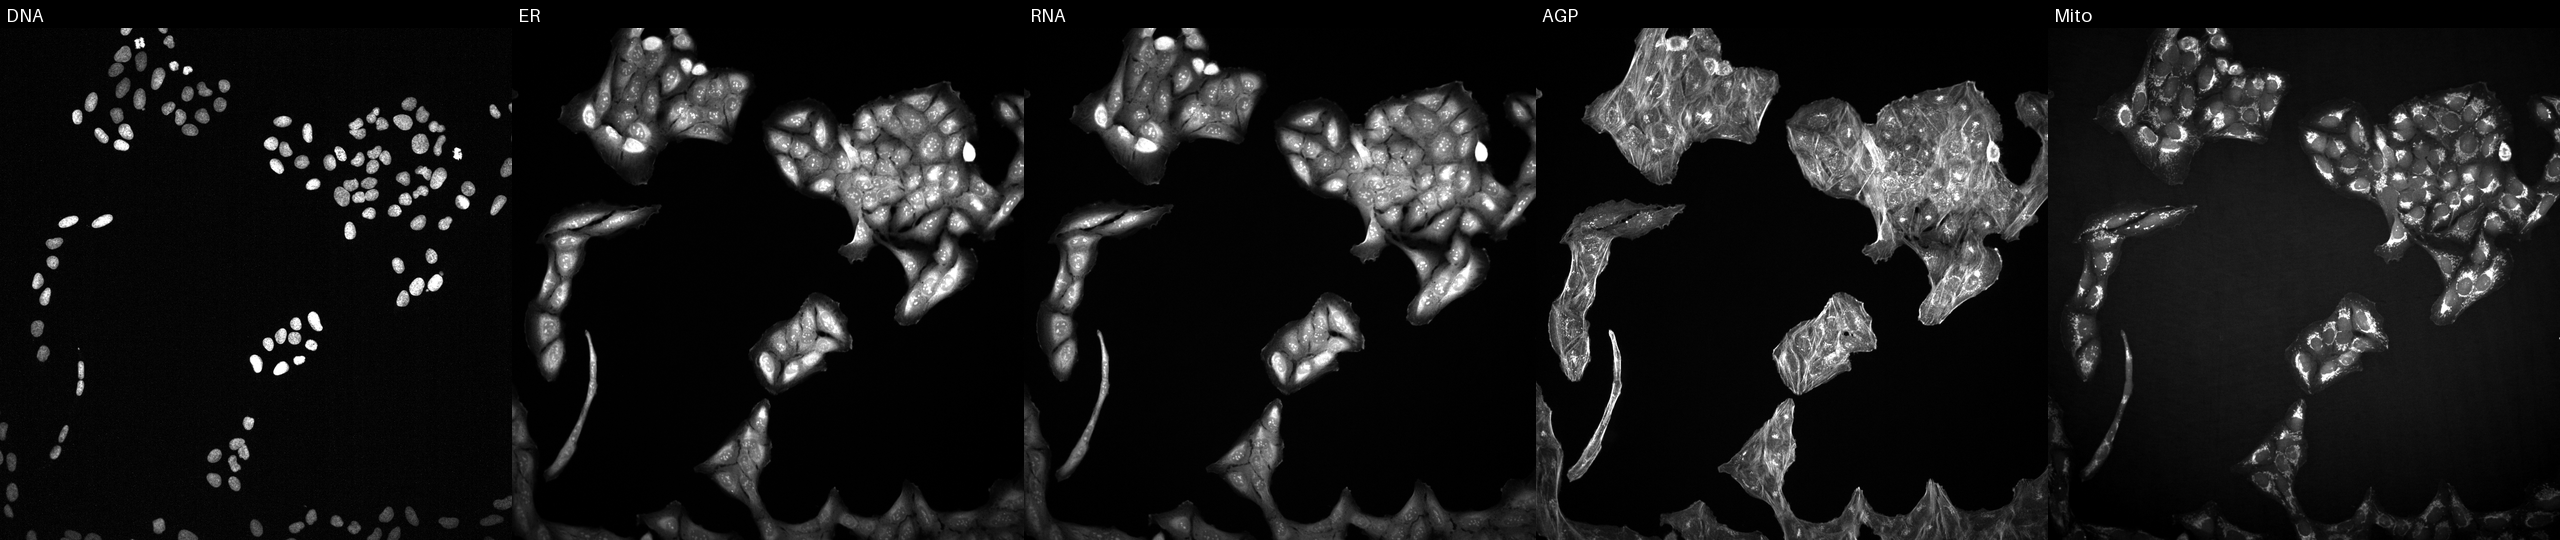
From left to right: DNA, ER, RNA, AGP, and Mito. U2OS osteosarcoma cells exposed to a small-molecule compound. Cell Painting assay, JUMP-CP dataset.